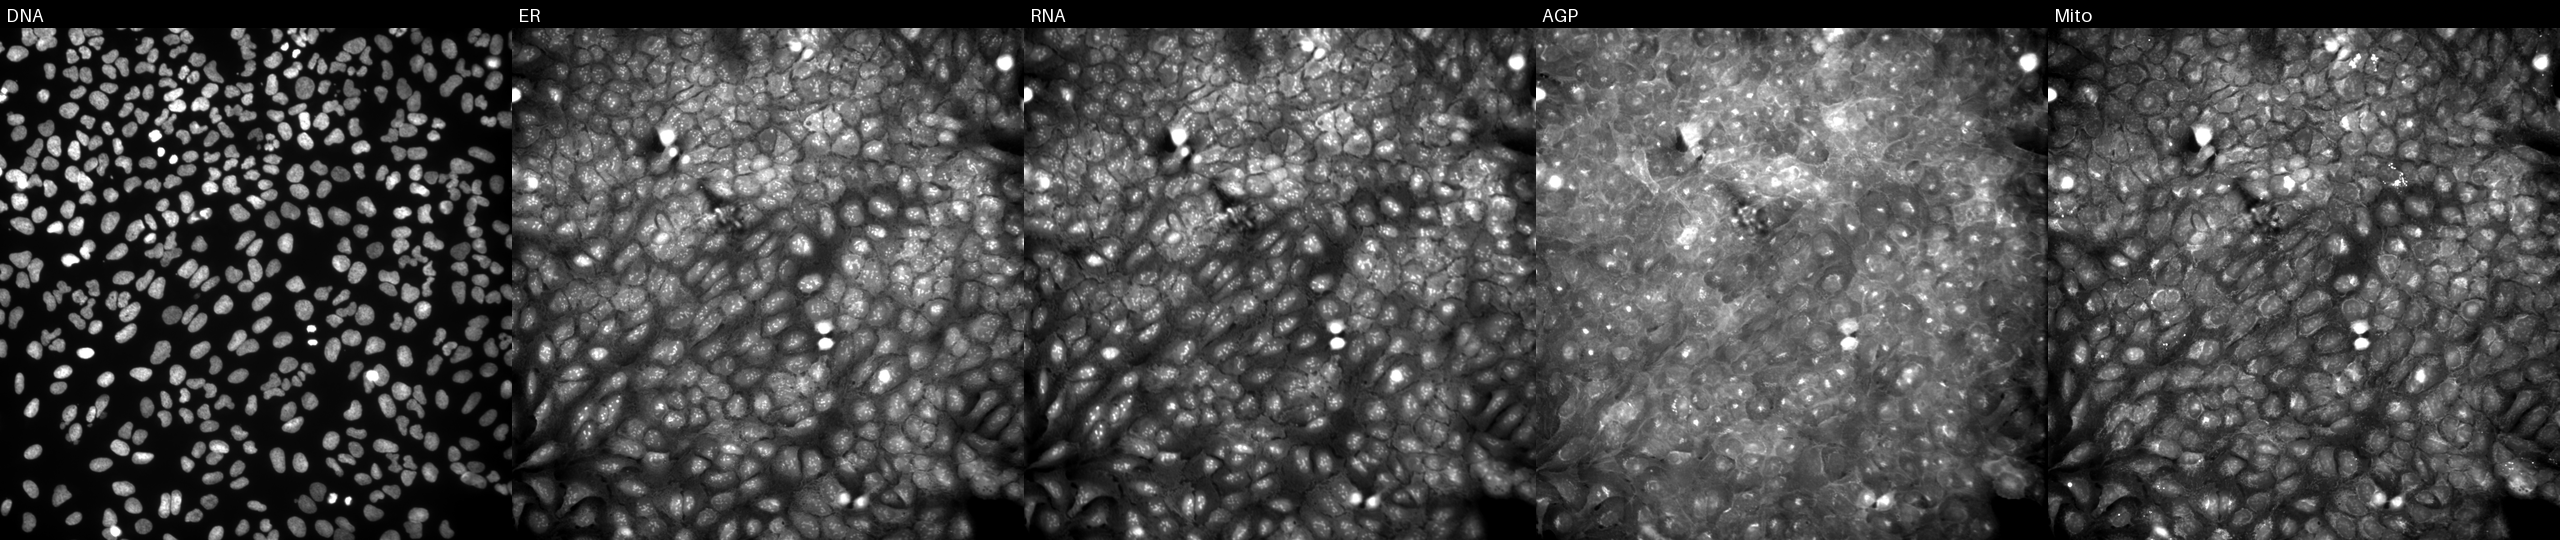
High-content fluorescence microscopy (Cell Painting). Cell line: U2OS. Perturbation: exposed to a small-molecule compound (InChIKey LBIVAXWKEDSDHK-UHFFFAOYSA-N). The five panels, left to right, show DNA (nuclei); ER (endoplasmic reticulum); RNA (nucleoli and cytoplasmic RNA); AGP (actin cytoskeleton, Golgi, and plasma membrane); Mito (mitochondria). Source 9, plate GR00003382, well L34.